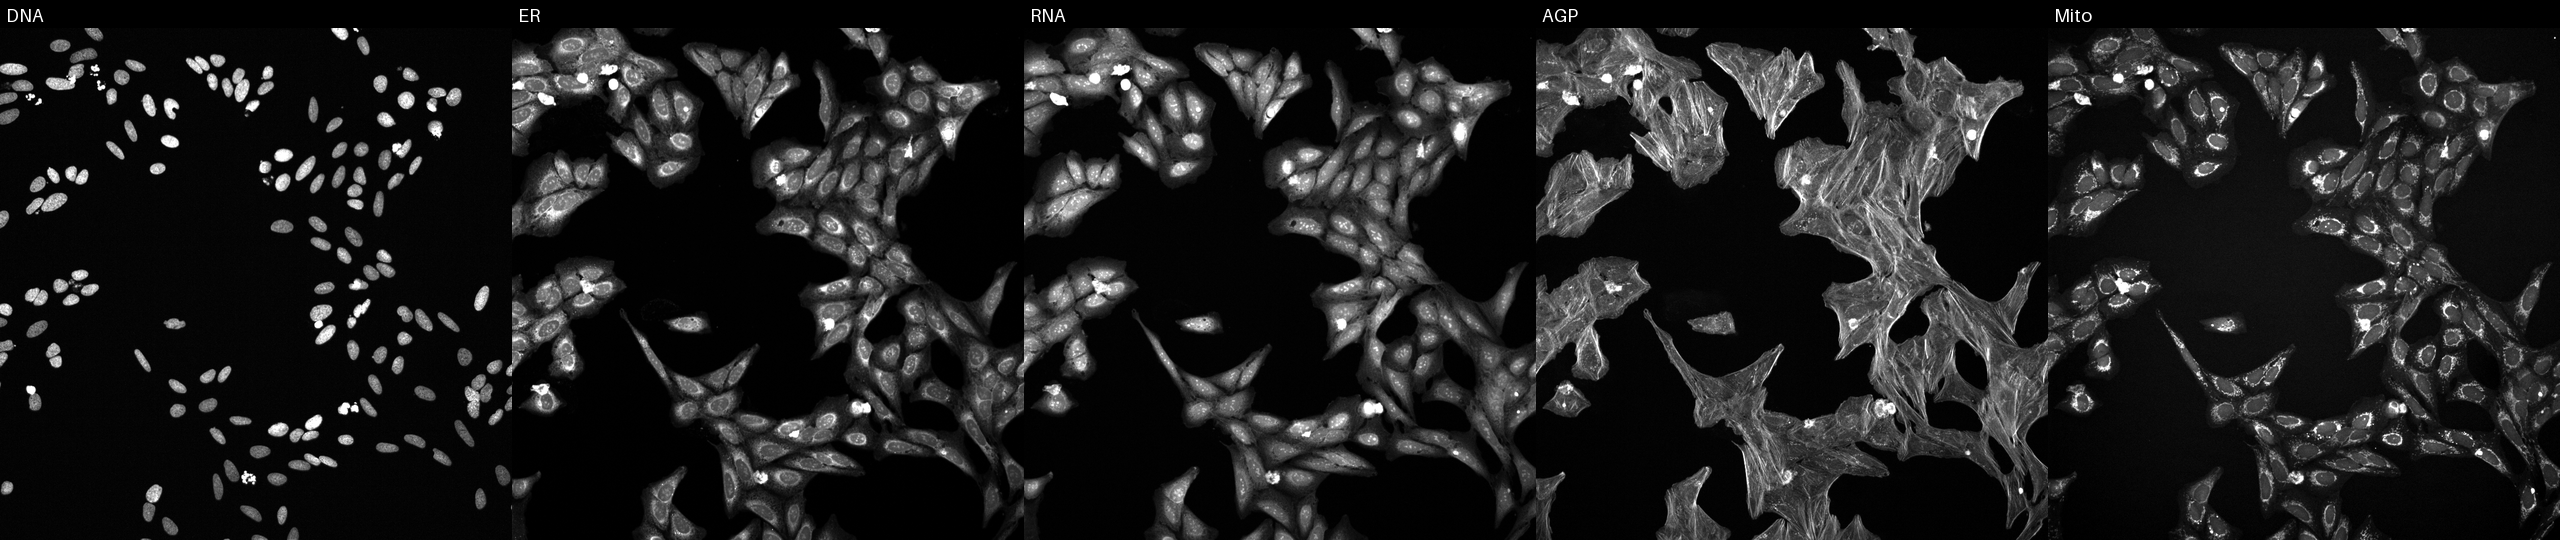
JUMP Cell Painting — TARGET2 plate. U2OS cells perturbed with a small-molecule compound (InChIKey KXBDTLQSDKGAEB-UHFFFAOYSA-N). Channels (left→right): DNA (nuclei); ER (endoplasmic reticulum); RNA (nucleoli and cytoplasmic RNA); AGP (actin cytoskeleton, Golgi, and plasma membrane); Mito (mitochondria). Source 6, plate 110000293081, well P21.